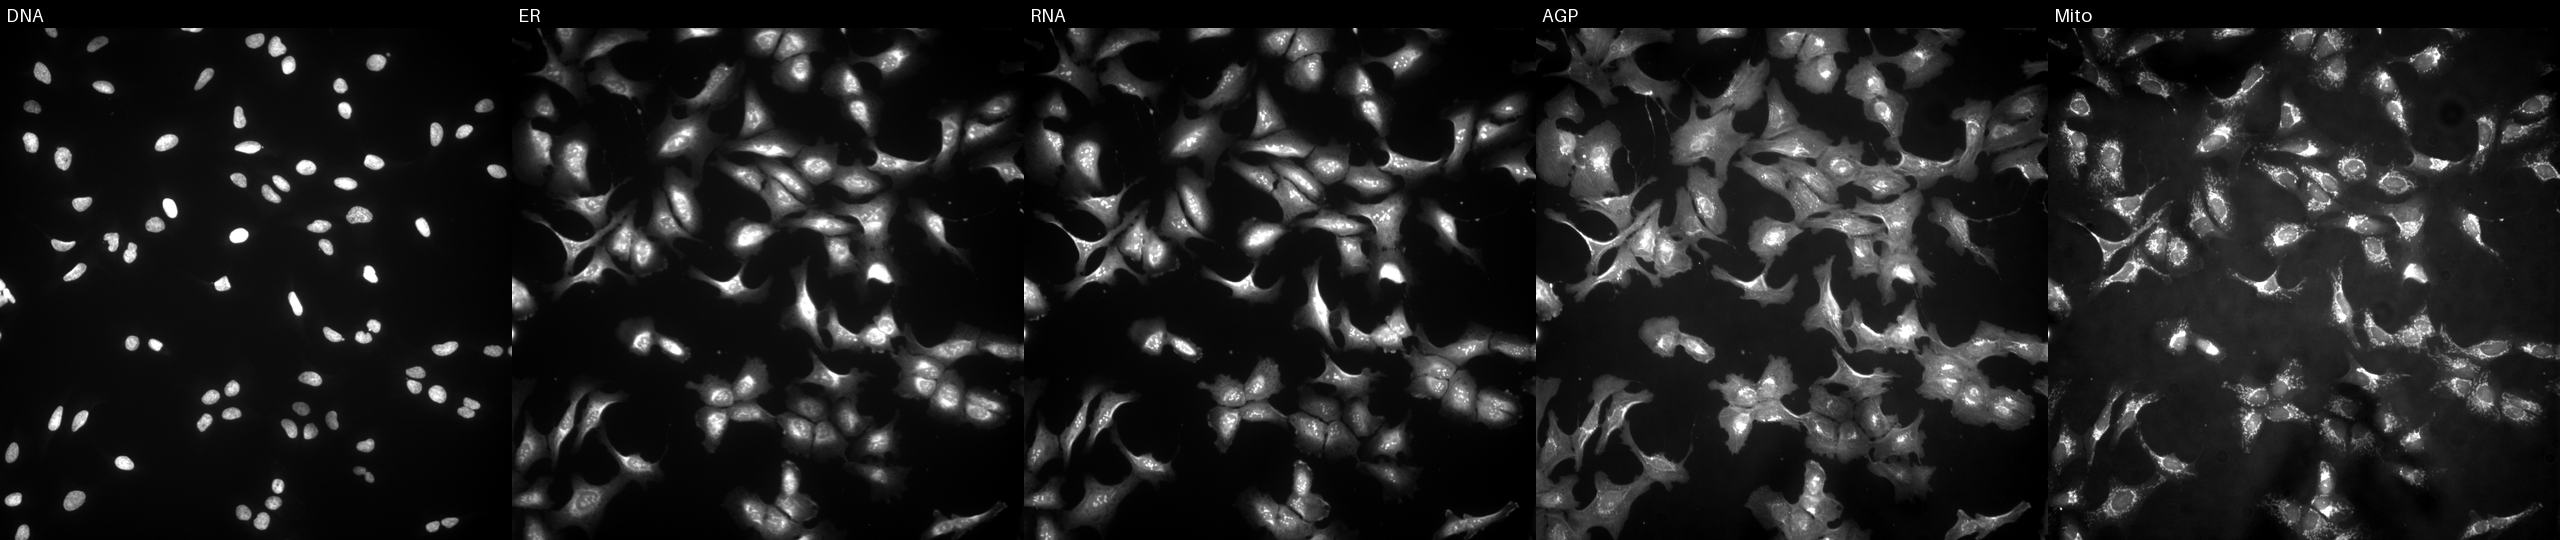
The five panels, left to right, show DNA (nuclei); ER (endoplasmic reticulum); RNA (nucleoli and cytoplasmic RNA); AGP (actin cytoskeleton, Golgi, and plasma membrane); Mito (mitochondria). U2OS osteosarcoma cells transduced with an ORF construct for KCNS2. Cell Painting assay, JUMP-CP dataset. Source 4, plate BR00123506, well N01.